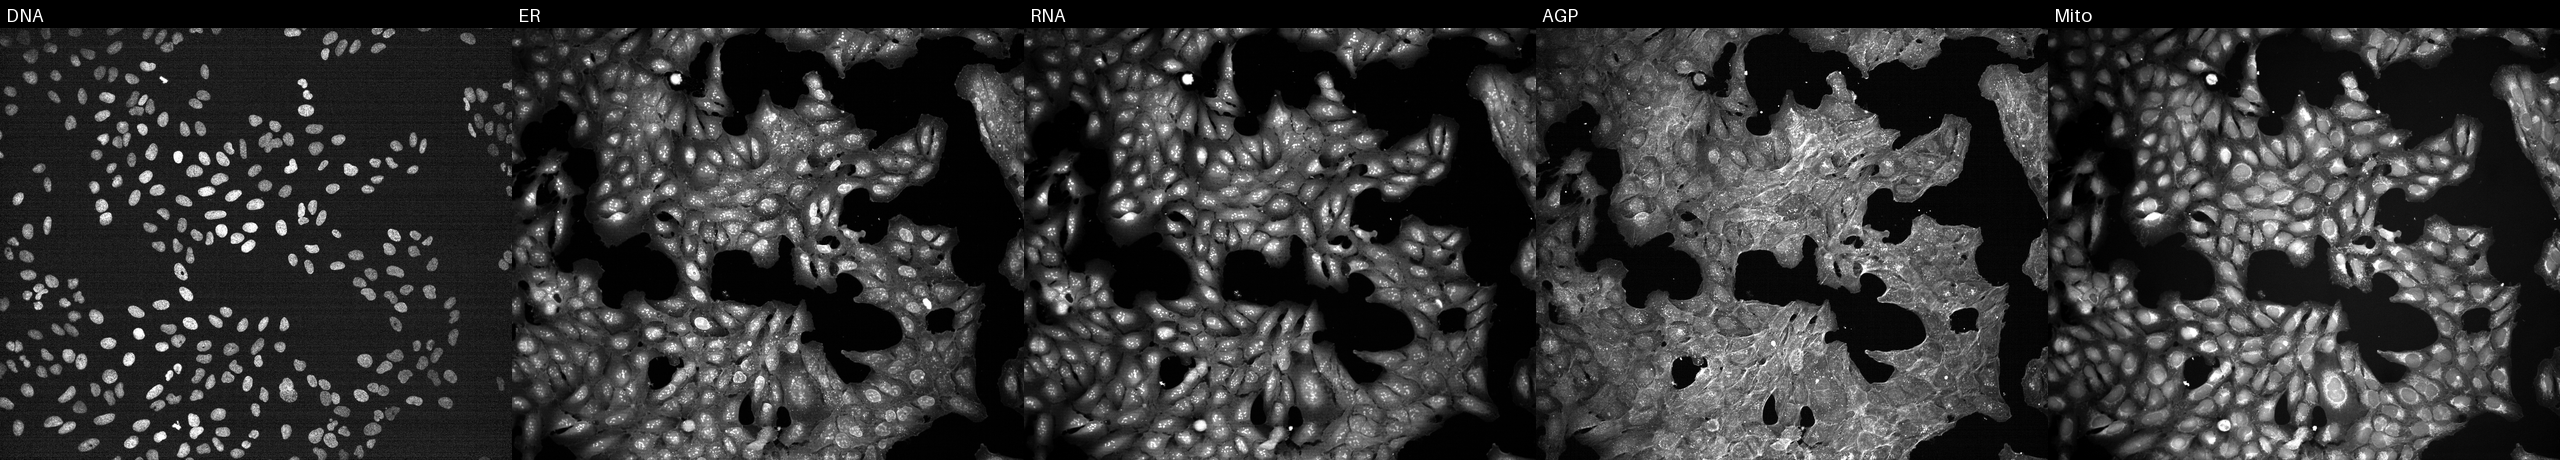
JUMP Cell Painting — TARGET2 plate. U2OS cells exposed to a small-molecule compound (InChIKey MFDFERRIHVXMIY-UHFFFAOYSA-N). The five panels, left to right, show DNA (nuclei); ER (endoplasmic reticulum); RNA (nucleoli and cytoplasmic RNA); AGP (actin cytoskeleton, Golgi, and plasma membrane); Mito (mitochondria).